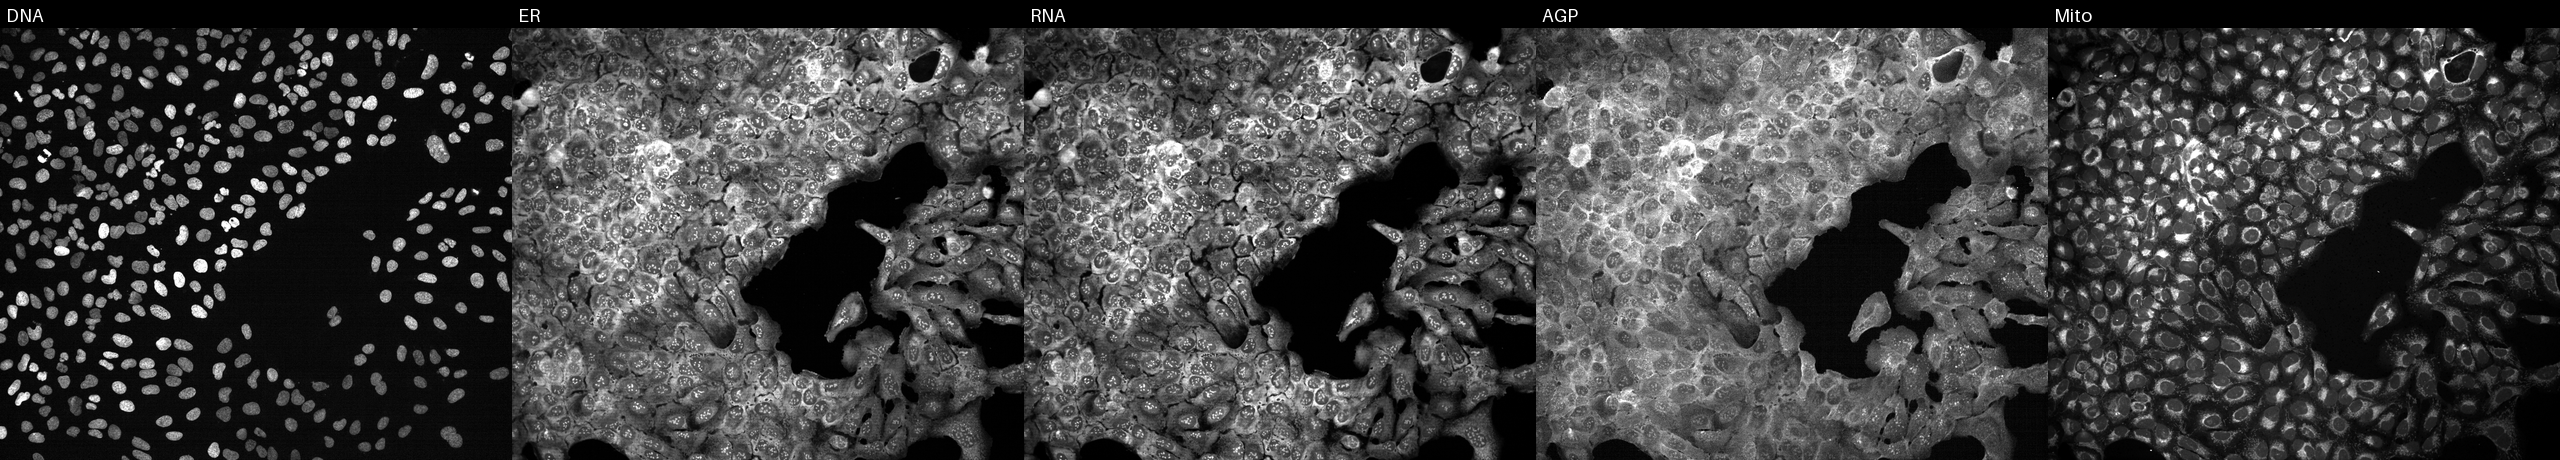
Five-channel Cell Painting image of U2OS cells with SH3BGR knocked out by CRISPR (JUMP id JCP2022_806315). Panels show, left to right, DNA (nuclei); ER (endoplasmic reticulum); RNA (nucleoli and cytoplasmic RNA); AGP (actin cytoskeleton, Golgi, and plasma membrane); Mito (mitochondria).